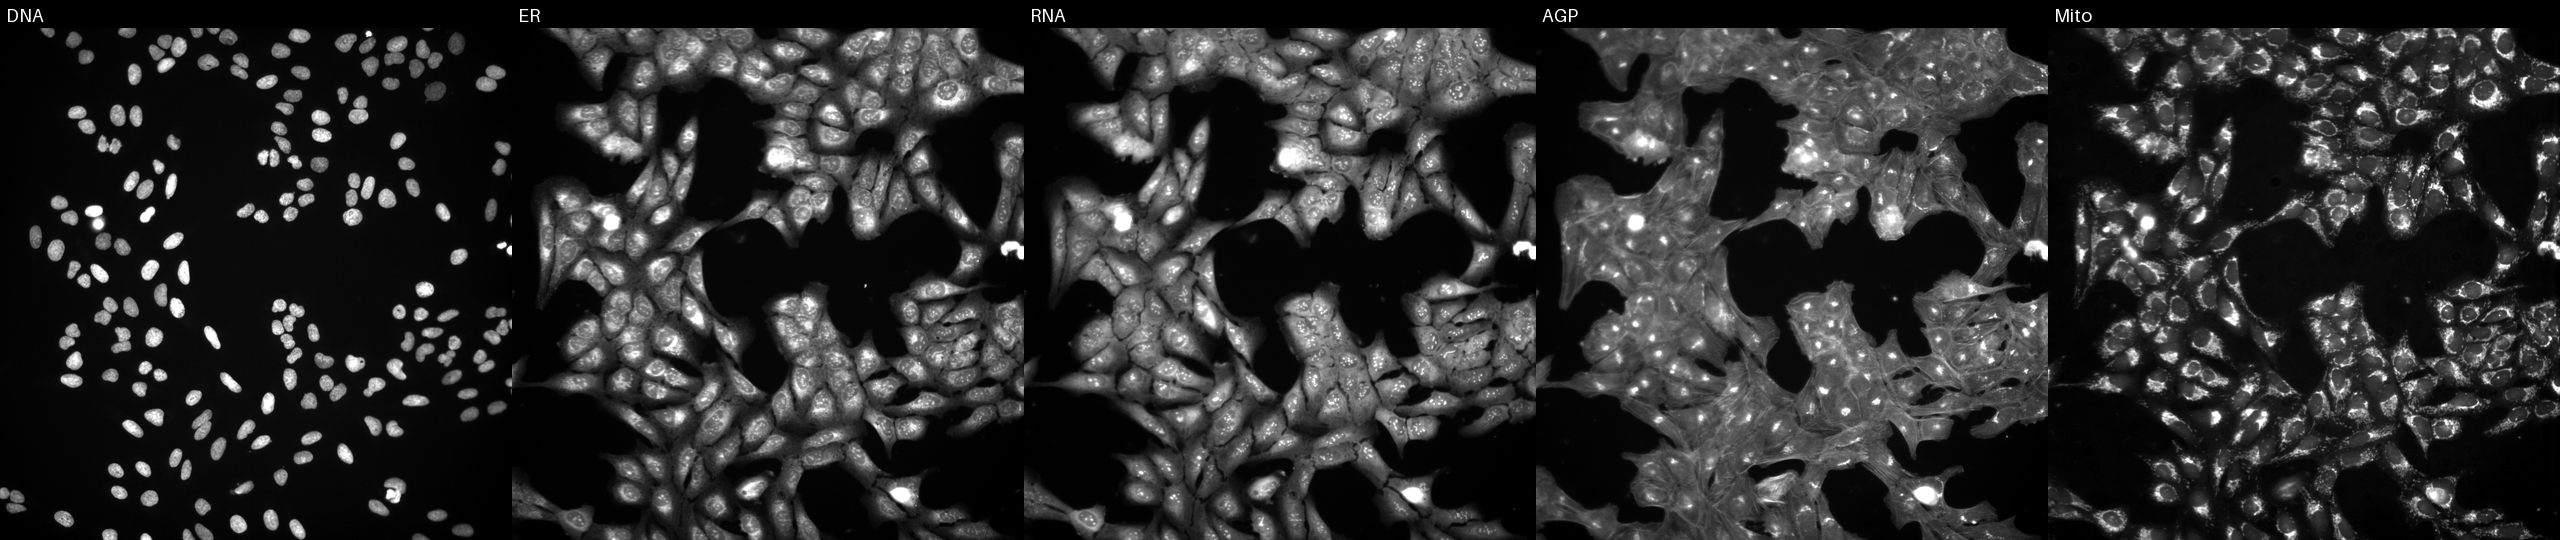
JUMP Cell Painting — COMPOUND plate. U2OS cells treated with quinidine (positive-control compound) (JUMP id JCP2022_050797). Channels (left→right): DNA (nuclei); ER (endoplasmic reticulum); RNA (nucleoli and cytoplasmic RNA); AGP (actin cytoskeleton, Golgi, and plasma membrane); Mito (mitochondria).